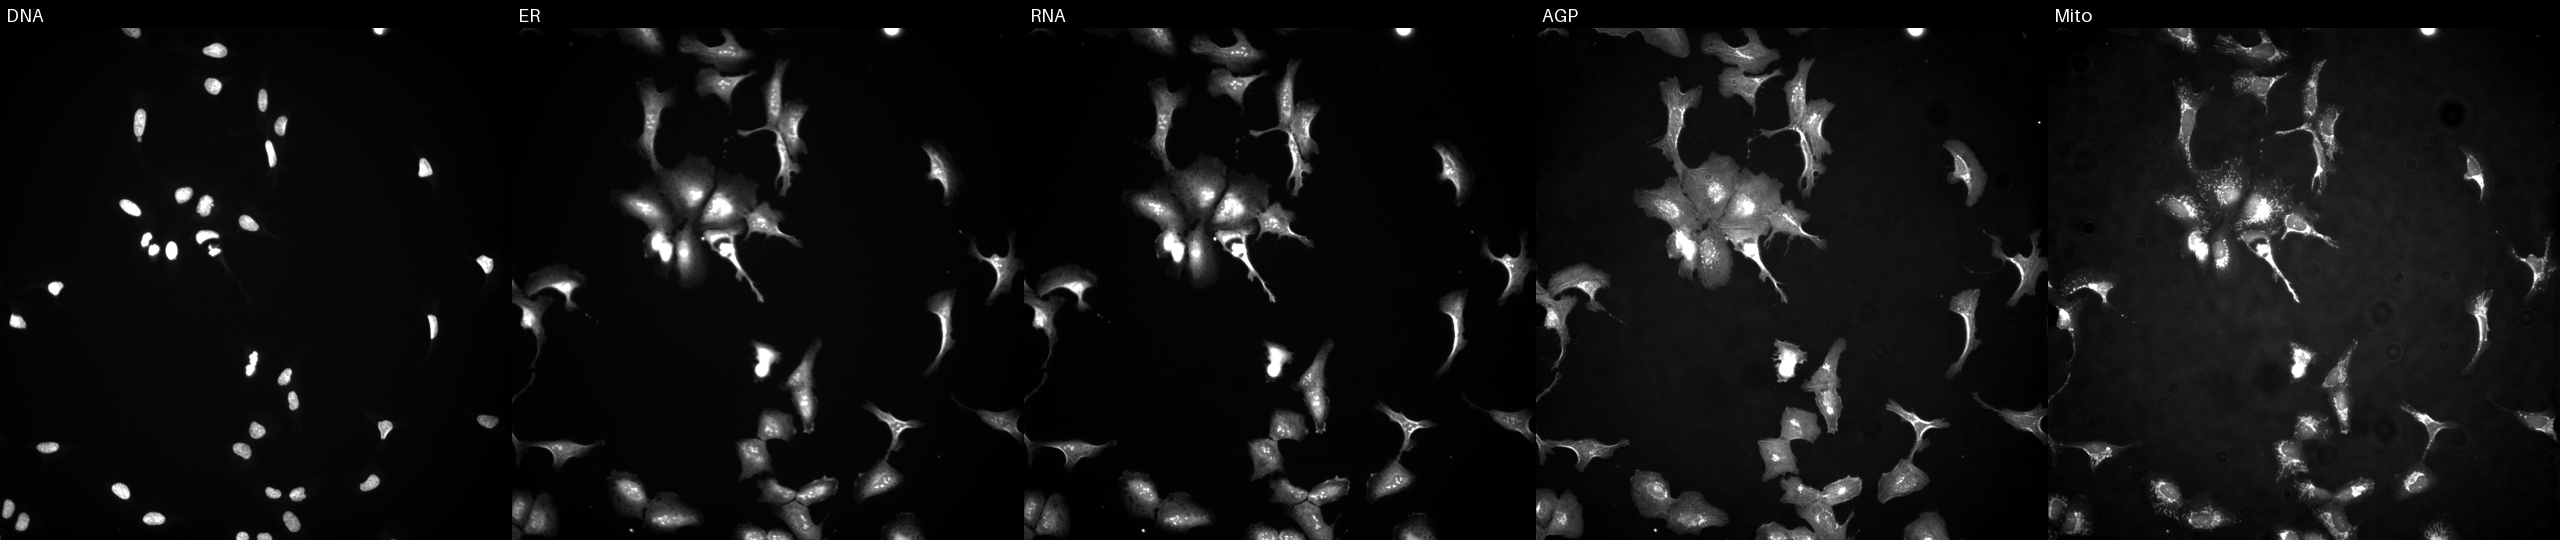
Five-channel Cell Painting image of U2OS cells with EYA2 overexpressed (ORF). From left to right: DNA, ER, RNA, AGP, and Mito.